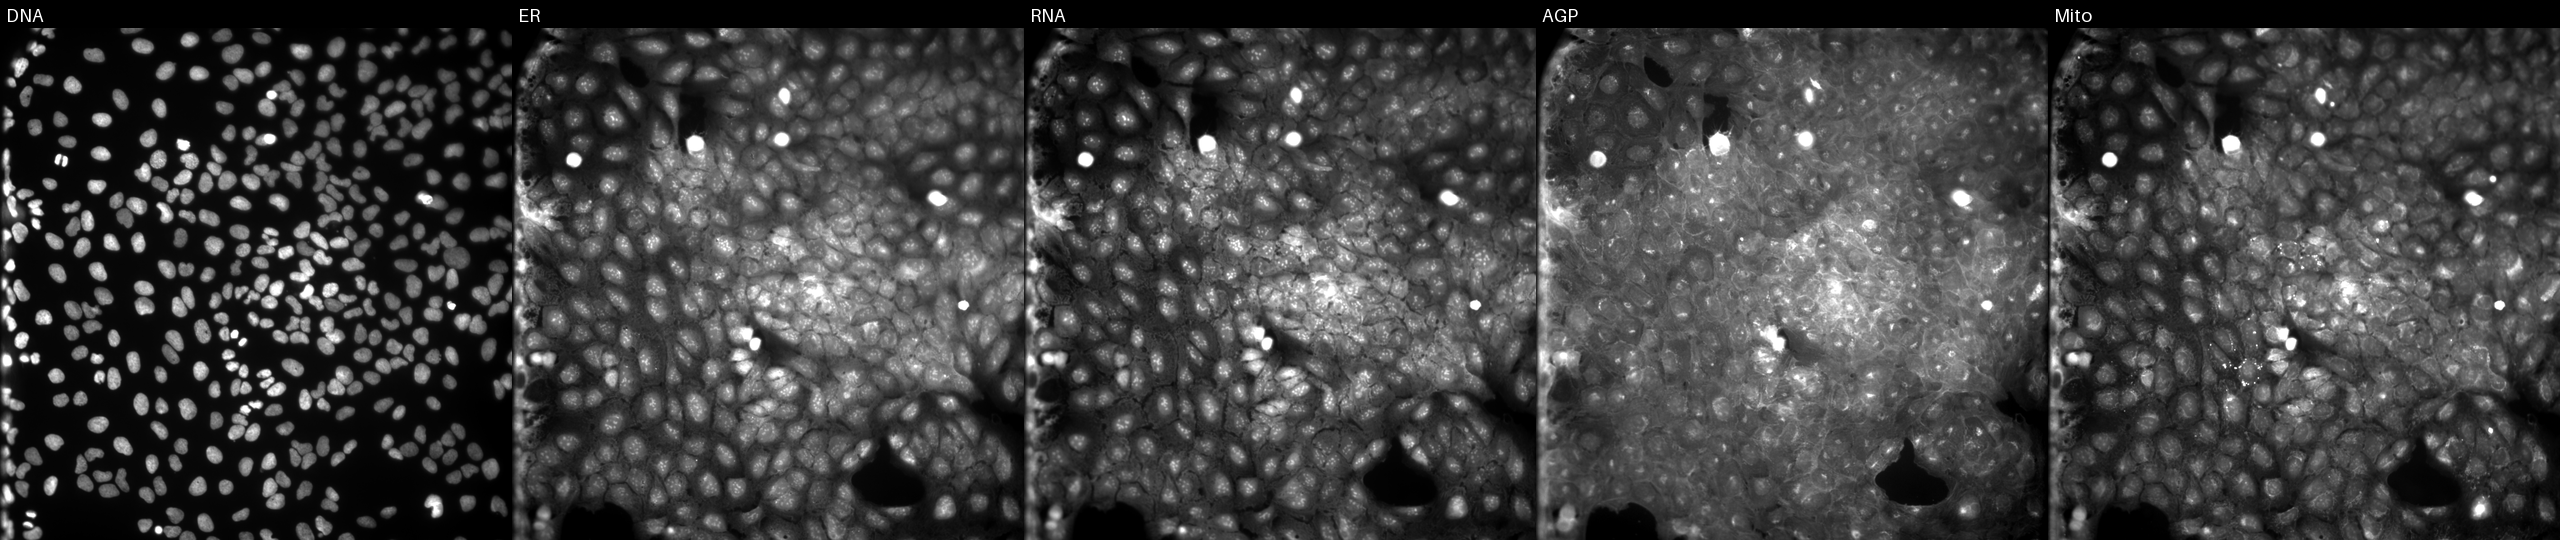
U2OS cells, Cell Painting assay, exposed to a small-molecule compound (InChIKey ZQDYPXIEKQJEOZ-UHFFFAOYSA-N) [SMILES: CC1=NN(c2nc3ccccc3s2)C(O)(C(F)(F)F)C1]. From left to right: DNA (nuclei); ER (endoplasmic reticulum); RNA (nucleoli and cytoplasmic RNA); AGP (actin cytoskeleton, Golgi, and plasma membrane); Mito (mitochondria). Each panel is percentile-stretched 16-bit fluorescence.